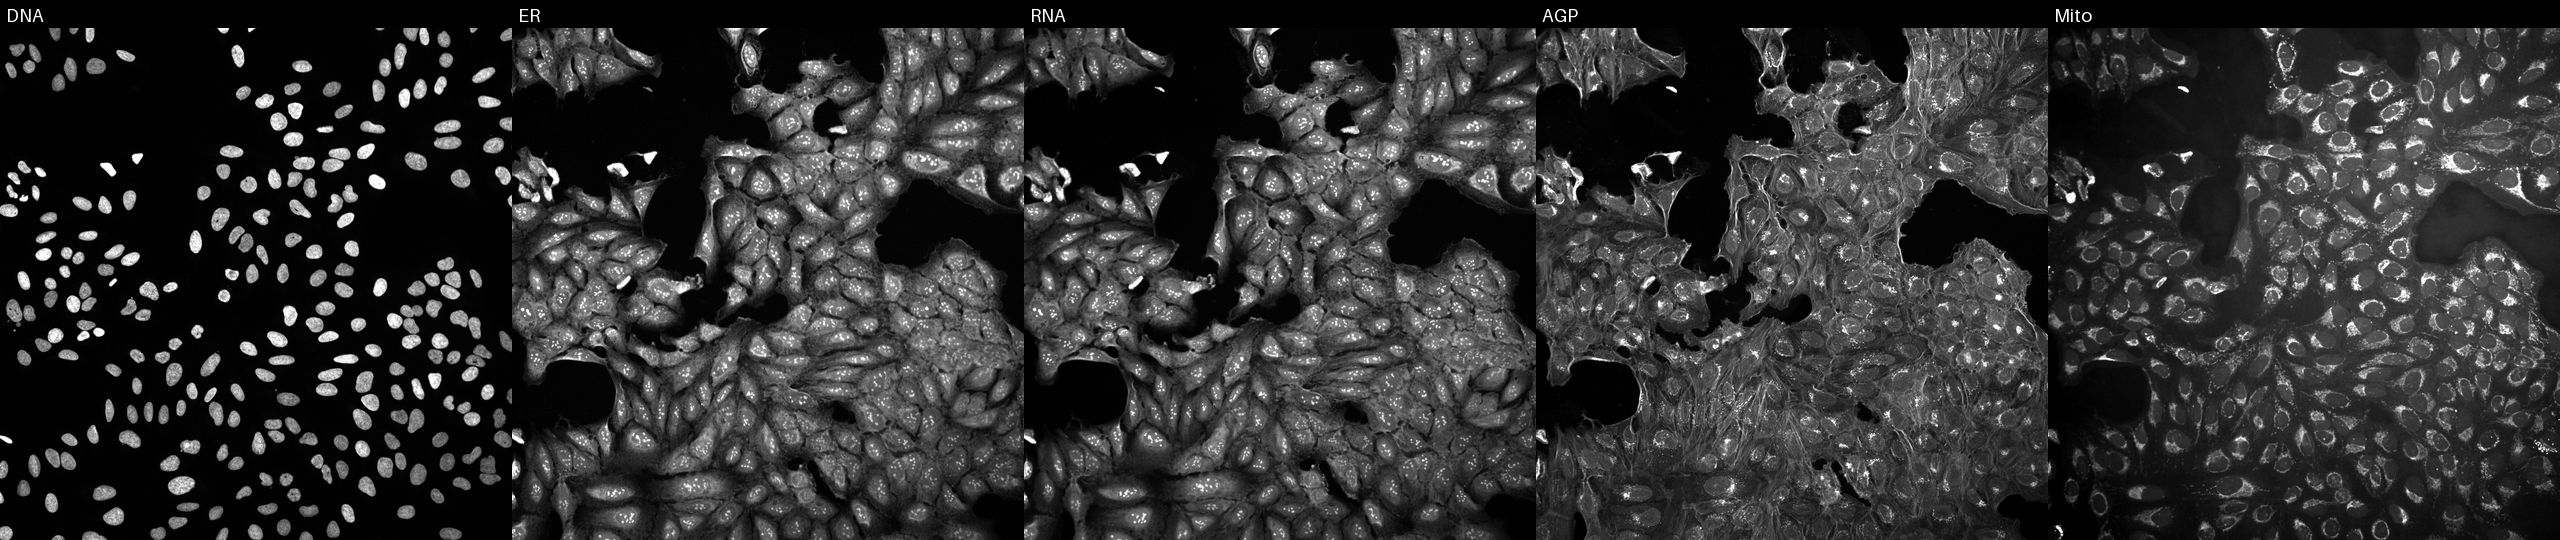
U2OS cells, Cell Painting assay, treated with a small-molecule compound. Panels show, left to right, DNA, ER, RNA, AGP, and Mito. Each panel is percentile-stretched 16-bit fluorescence.